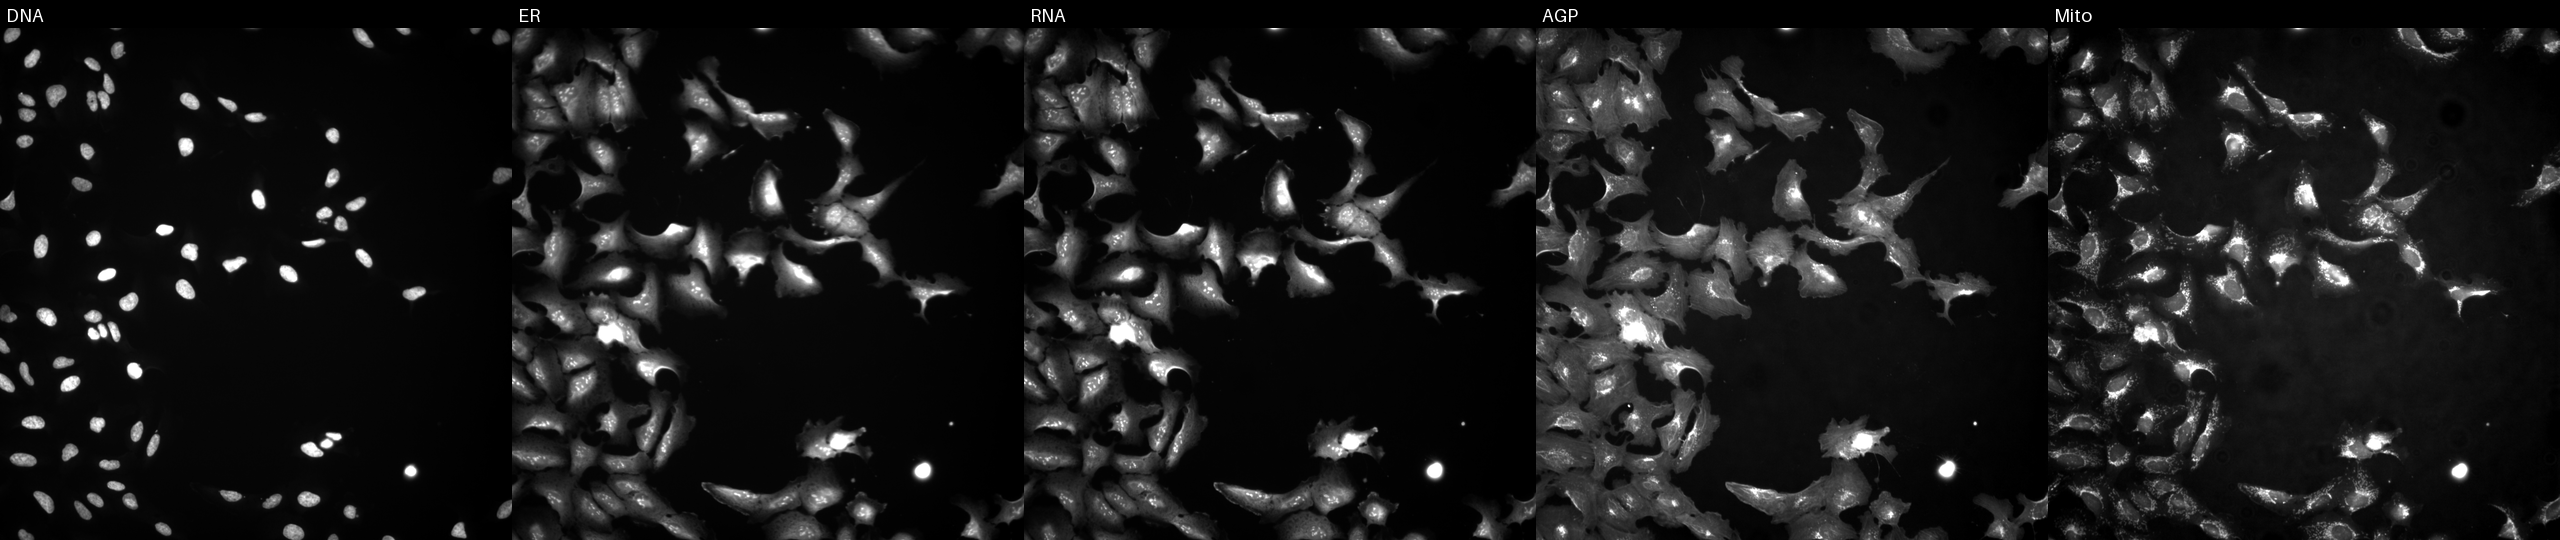
Five-channel Cell Painting image of U2OS cells overexpressing PDS5B via ORF transduction. From left to right: Hoechst 33342, concanavalin A, SYTO 14, phalloidin and WGA, MitoTracker.